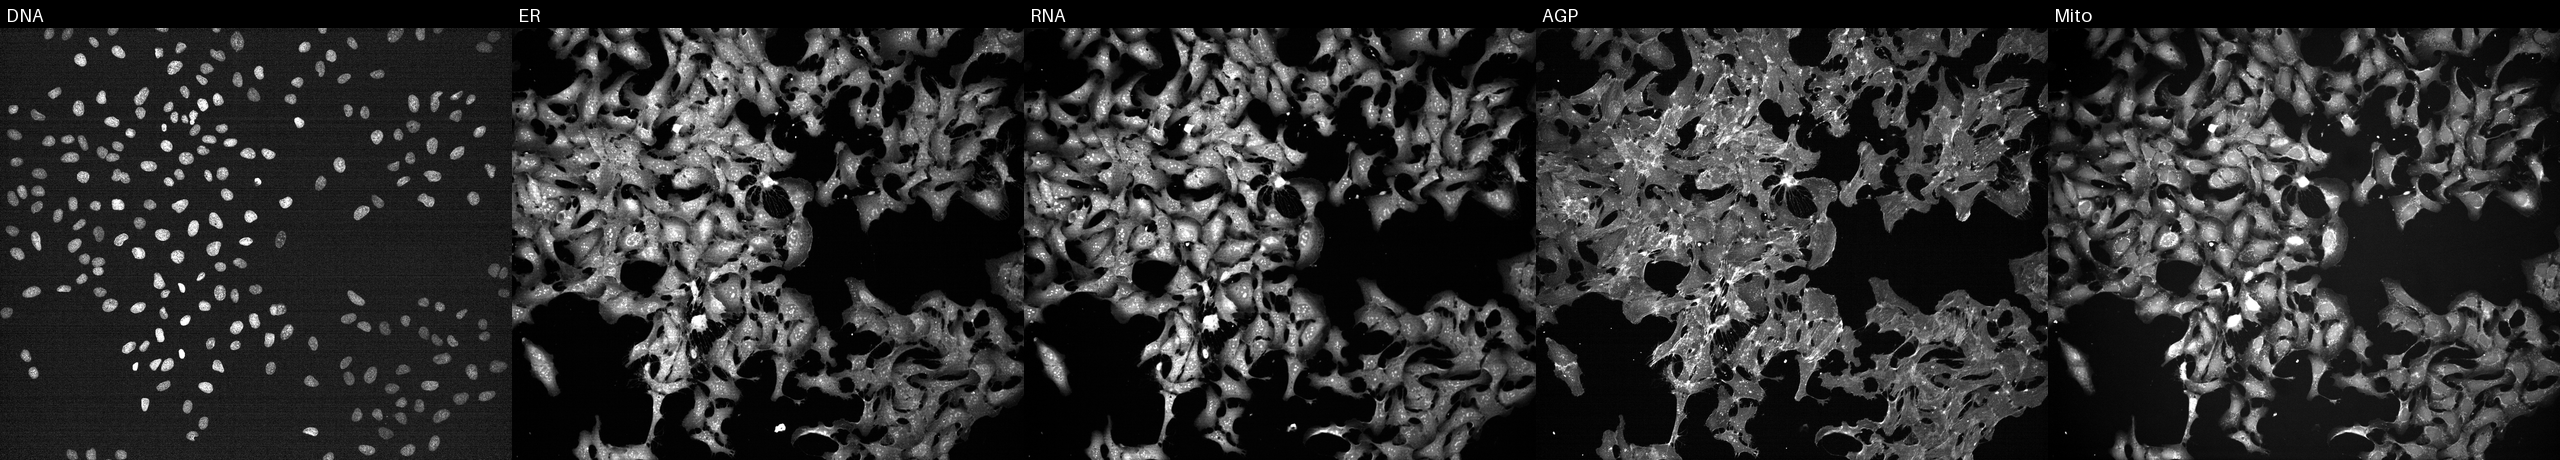
Panels show, left to right, DNA, ER, RNA, AGP, and Mito. U2OS osteosarcoma cells exposed to the positive-control compound FK-866. Cell Painting assay, JUMP-CP dataset.